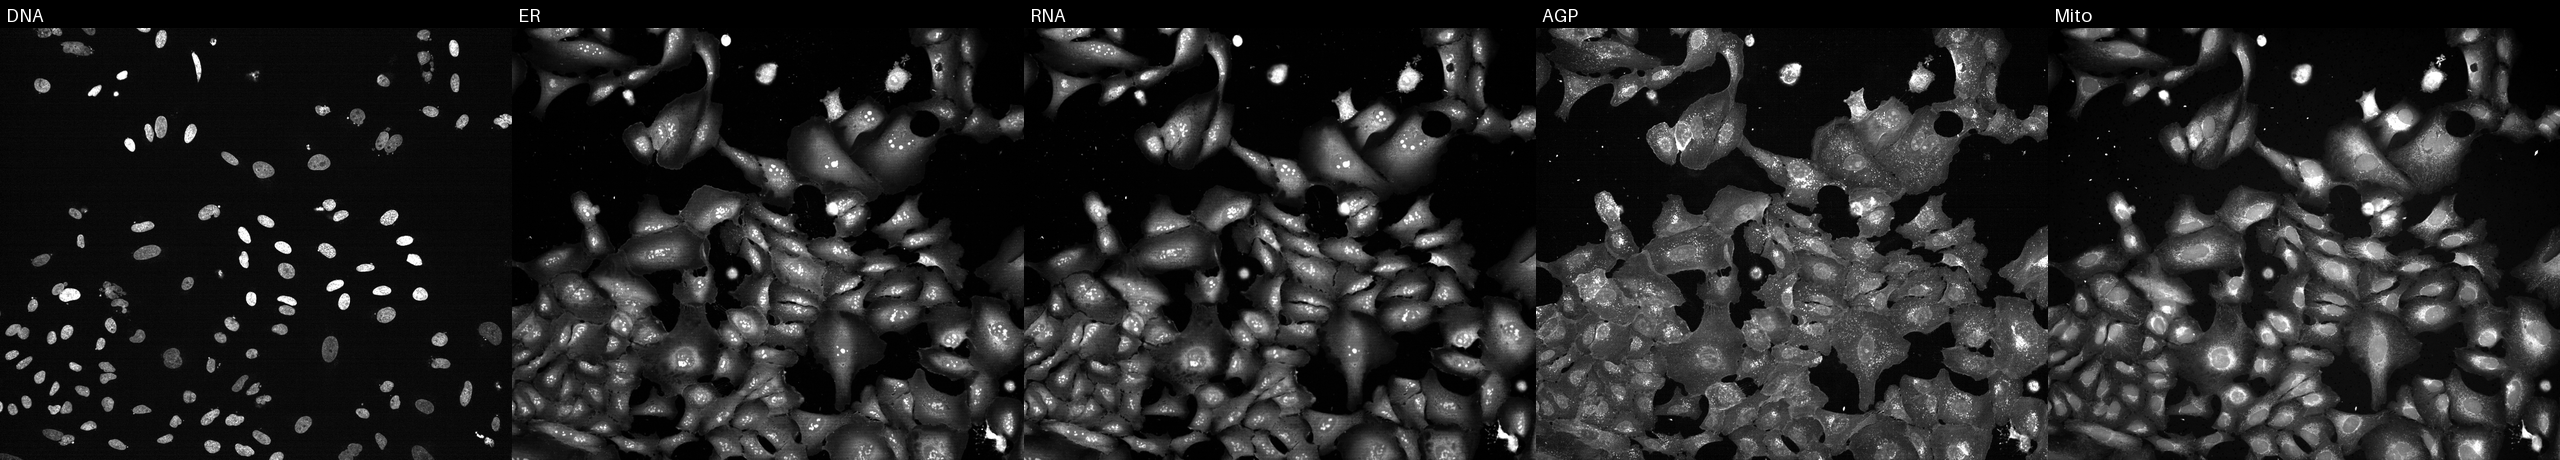
Five-channel Cell Painting image of U2OS cells CRISPR-edited to disrupt LRP10 (JUMP id JCP2022_803897). Channels (left→right): DNA, ER, RNA, AGP, and Mito.